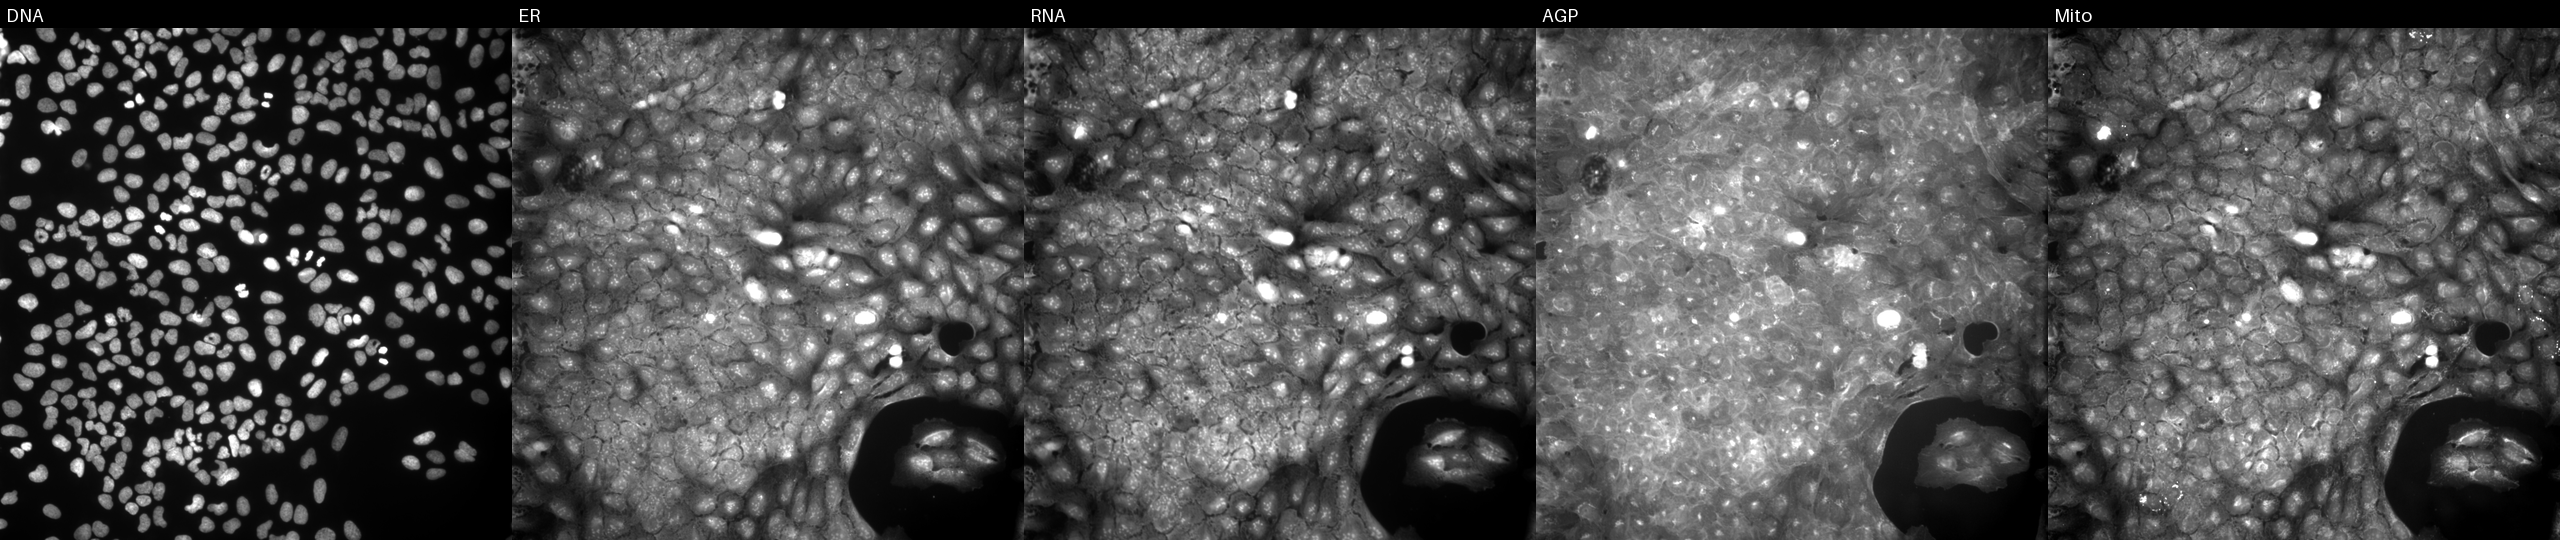
Channels (left→right): DNA, ER, RNA, AGP, and Mito. U2OS osteosarcoma cells treated with a small-molecule compound (InChIKey RAGMPUGFHOIVSC-UHFFFAOYSA-N) (JUMP id JCP2022_077039). Cell Painting assay, JUMP-CP dataset.